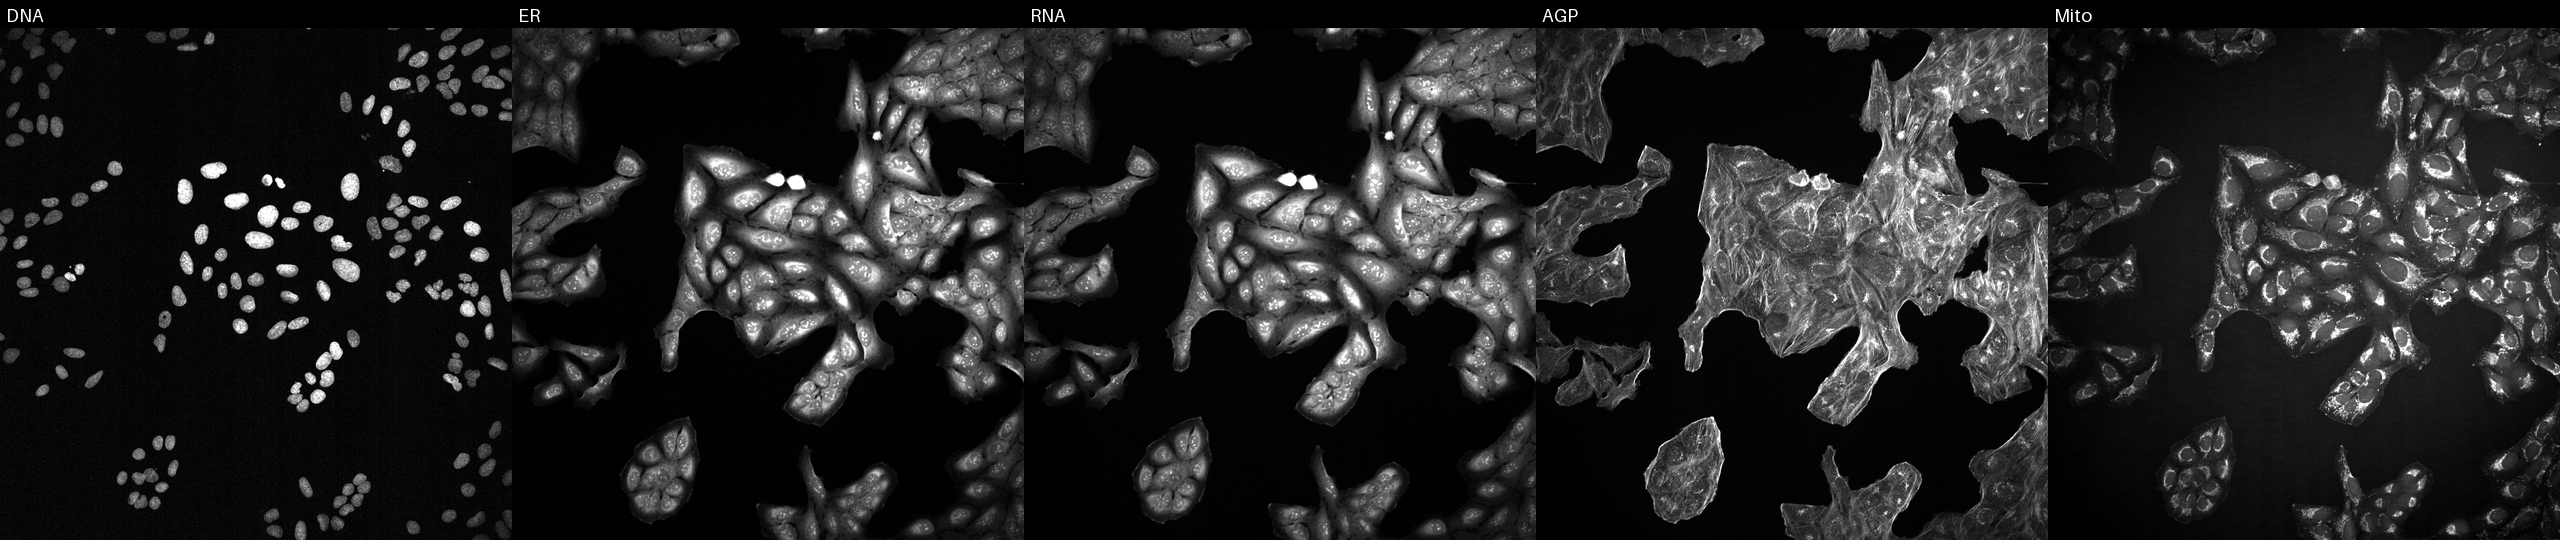
This image strip shows the five Cell Painting channels for a single field of U2OS cells perturbed with a small-molecule compound (InChIKey NCEXYHBECQHGNR-UHFFFAOYSA-N). The five panels, left to right, show DNA, ER, RNA, AGP, and Mito.